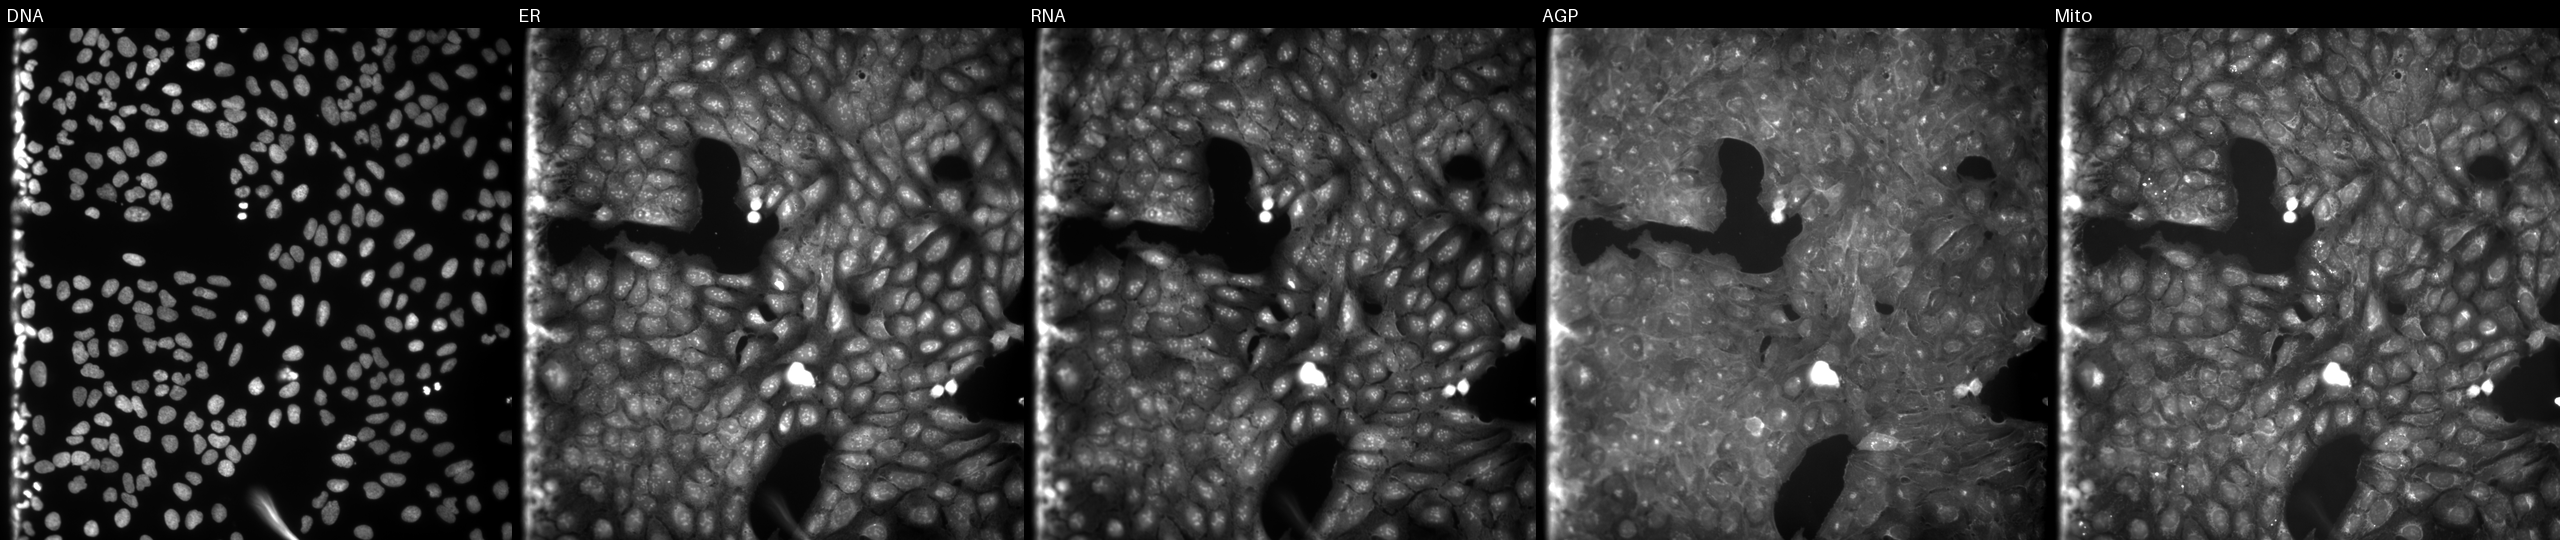
JUMP Cell Painting — COMPOUND plate. U2OS cells treated with a small-molecule compound (InChIKey PNBLAGJAUXZQTL-UHFFFAOYSA-N) [SMILES: O=C(NC(=S)N=c1cccc[nH]1)c1ccccc1] (JUMP id JCP2022_069709). The five panels, left to right, show DNA, ER, RNA, AGP, and Mito.